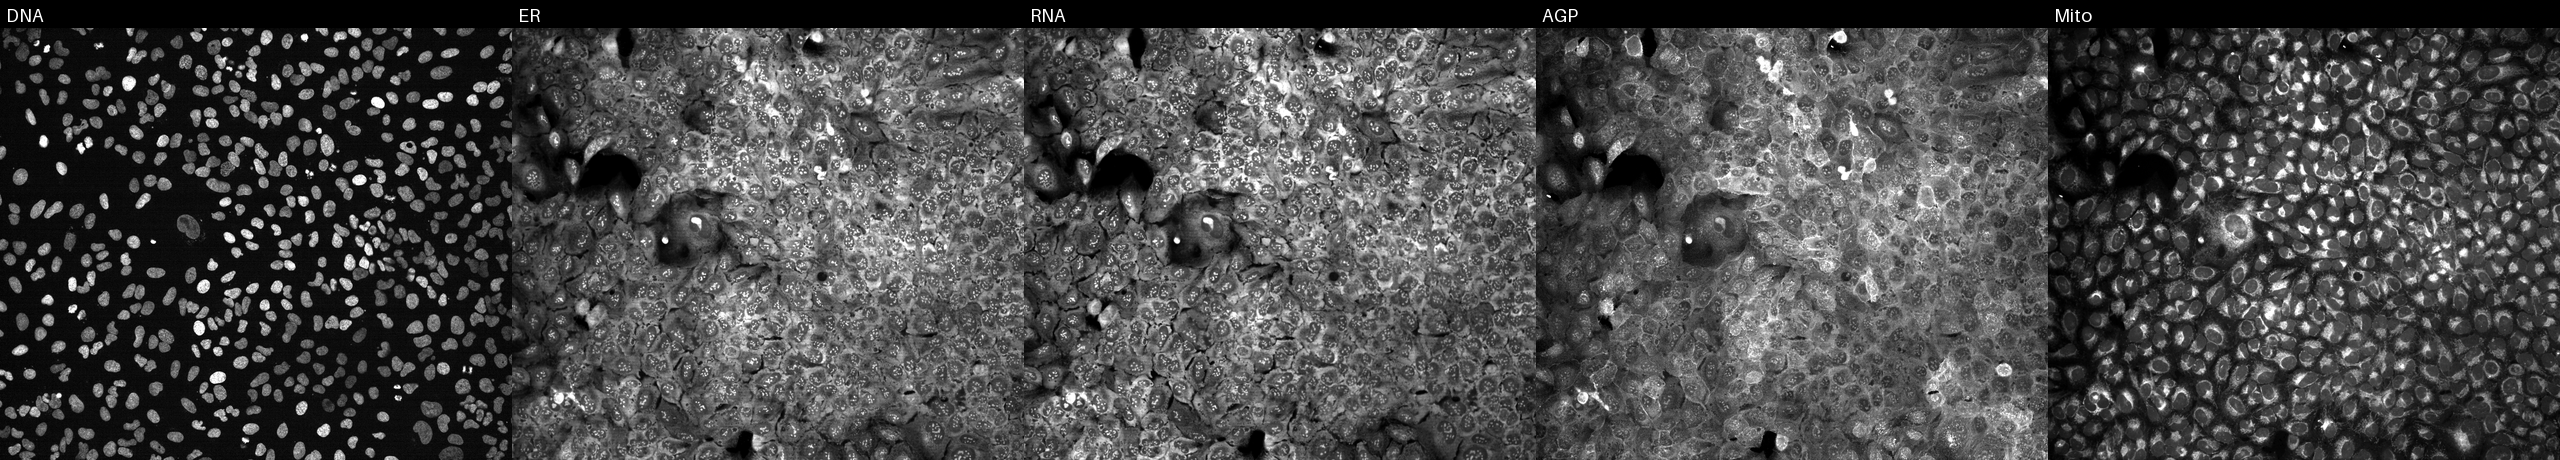
High-content fluorescence microscopy (Cell Painting). Cell line: U2OS. Perturbation: following CRISPR knockout of NISCH (JUMP id JCP2022_804570). From left to right: Hoechst 33342, concanavalin A, SYTO 14, phalloidin and WGA, MitoTracker.